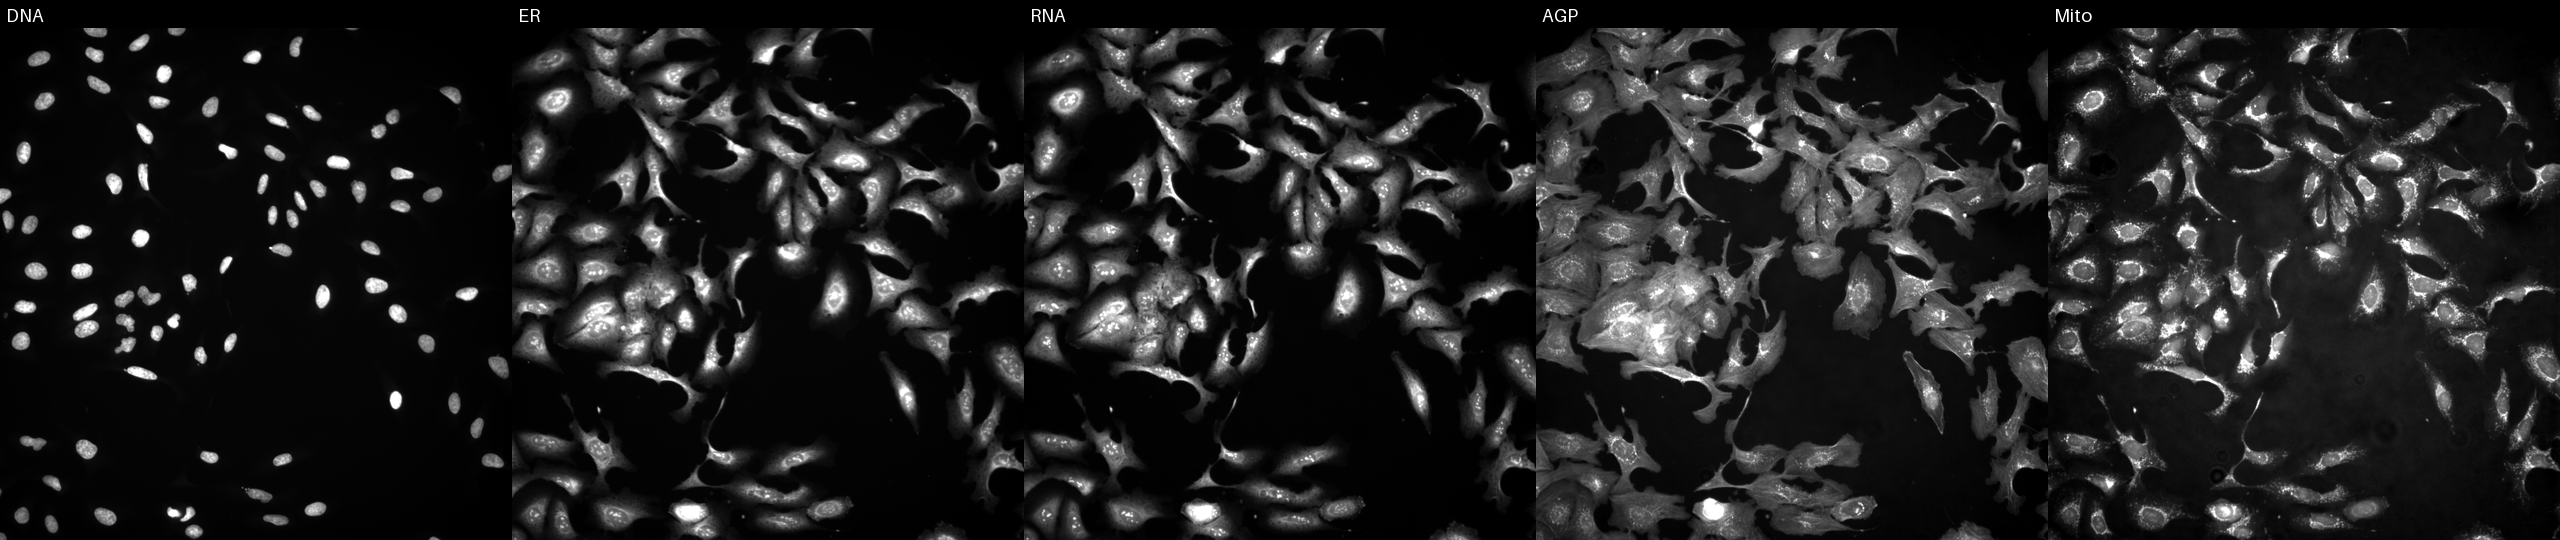
This image strip shows the five Cell Painting channels for a single field of U2OS cells transduced with an ORF construct for PAK5 (JUMP id JCP2022_914132). Panels show, left to right, DNA, ER, RNA, AGP, and Mito. Source 4, plate BR00123945, well D13.